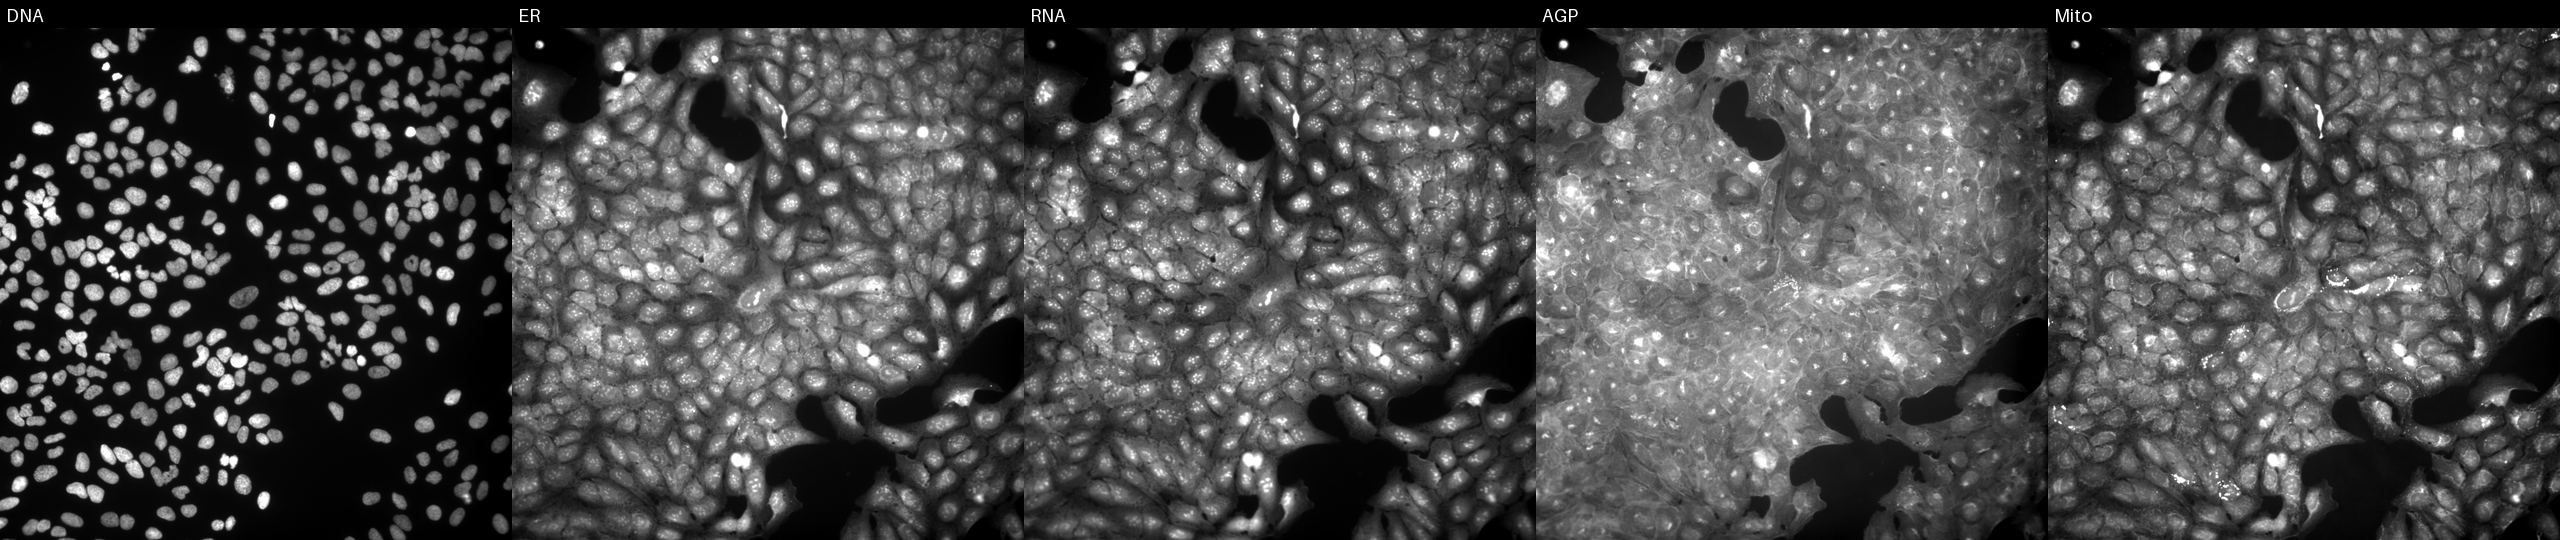
The five panels, left to right, show Hoechst 33342, concanavalin A, SYTO 14, phalloidin and WGA, MitoTracker. U2OS osteosarcoma cells perturbed with a small-molecule compound (InChIKey SCVGYZVGMGTVLX-UHFFFAOYSA-N) (JUMP id JCP2022_082371). Cell Painting assay, JUMP-CP dataset.